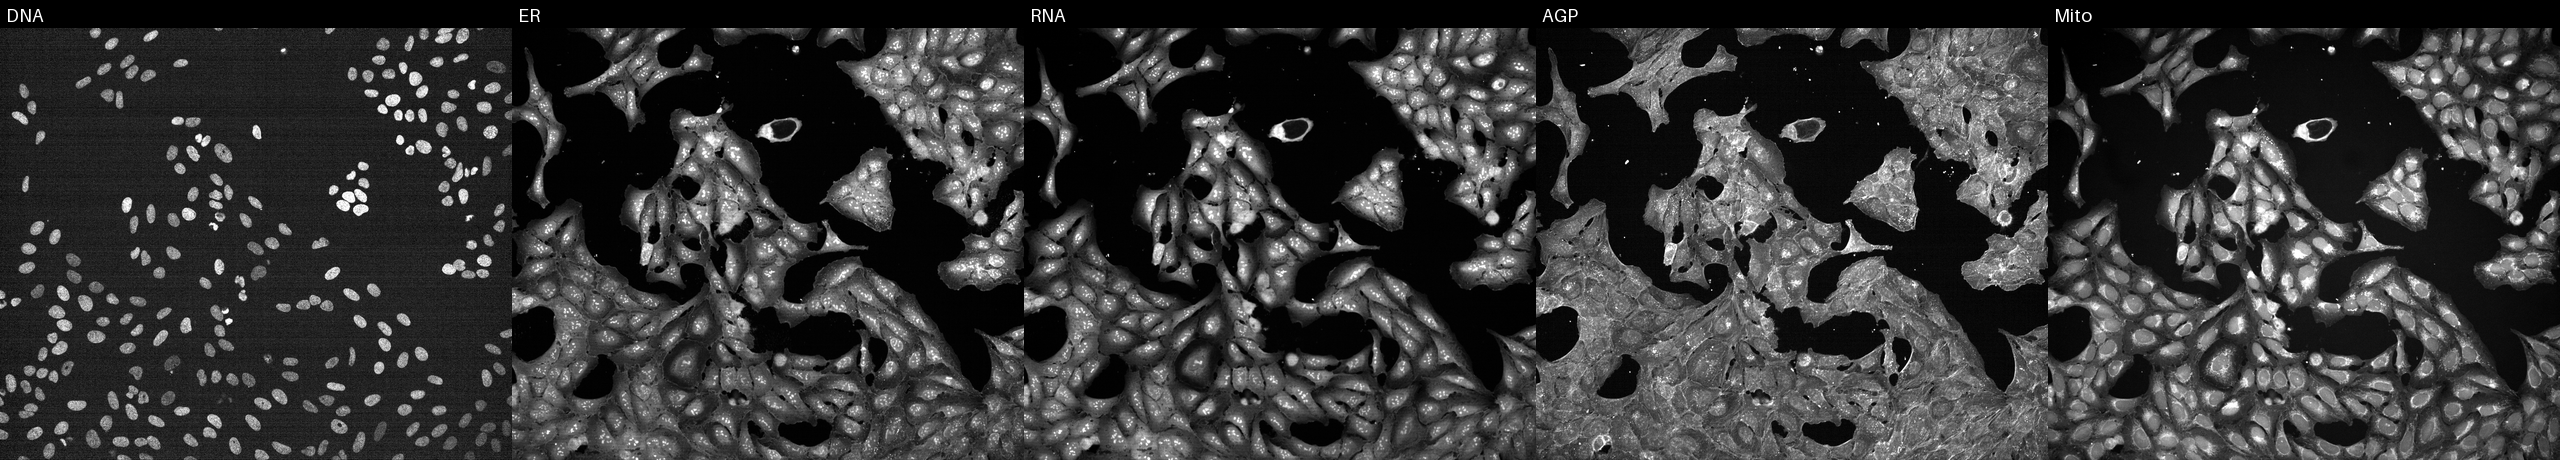
High-content fluorescence microscopy (Cell Painting). Cell line: U2OS. Perturbation: treated with a small-molecule compound. Panels show, left to right, DNA, ER, RNA, AGP, and Mito. Source 7, plate CP1-SC1-25, well A16.